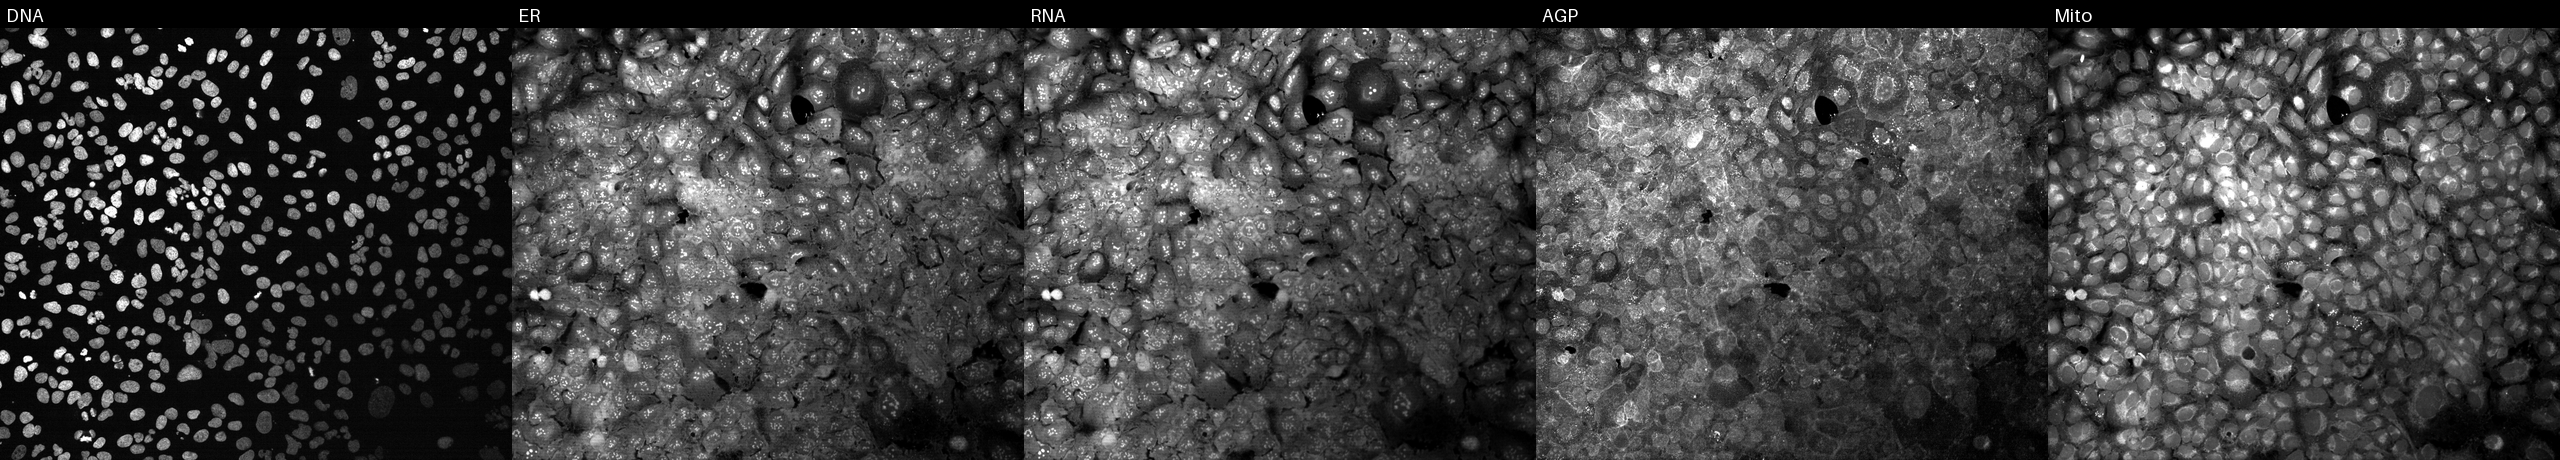
Five-channel Cell Painting image of U2OS cells with RNASE2 knocked out by CRISPR (JUMP id JCP2022_805984). Panels show, left to right, DNA, ER, RNA, AGP, and Mito.